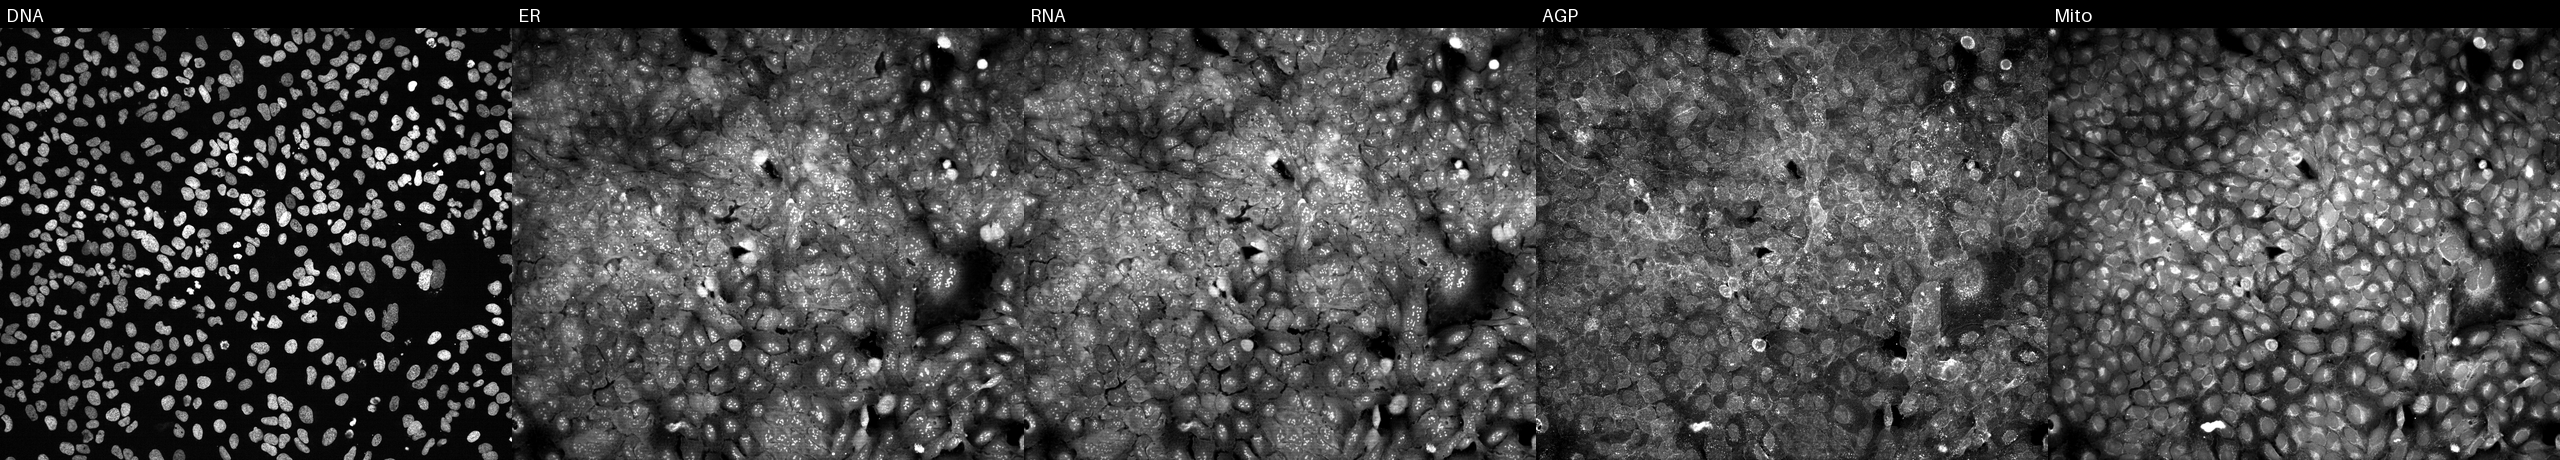
Channels (left→right): Hoechst 33342, concanavalin A, SYTO 14, phalloidin and WGA, MitoTracker. U2OS osteosarcoma cells CRISPR-edited to disrupt PLA2G1B. Cell Painting assay, JUMP-CP dataset.